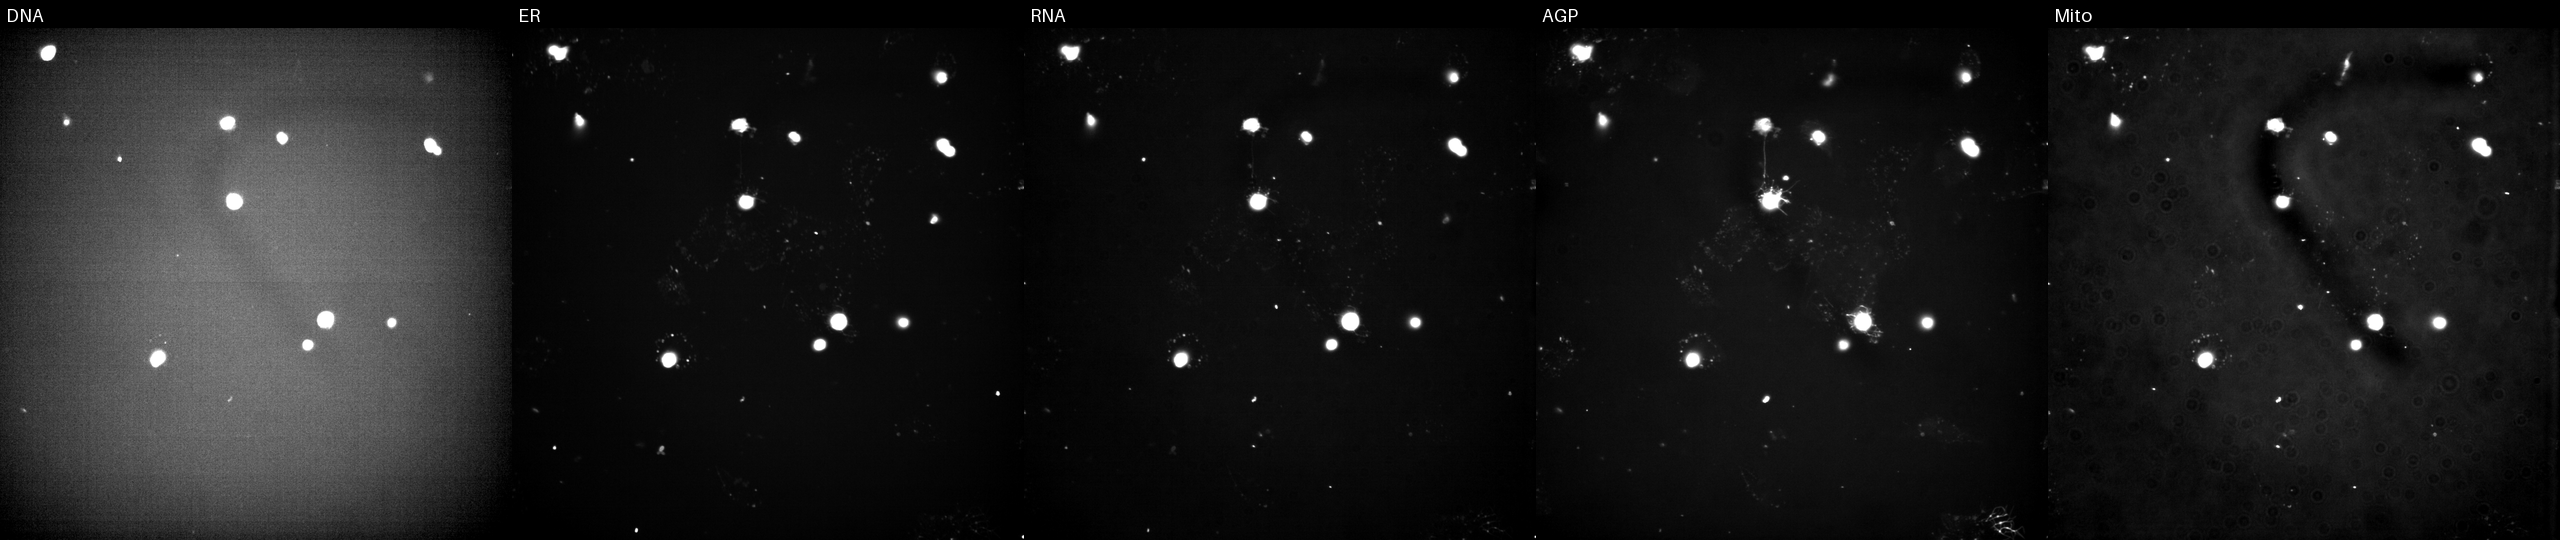
High-content fluorescence microscopy (Cell Painting). Cell line: U2OS. Perturbation: perturbed with a small-molecule compound (InChIKey IAYGCINLNONXHY-UHFFFAOYSA-N) (JUMP id JCP2022_033914). Panels show, left to right, DNA, ER, RNA, AGP, and Mito. Source 3, plate JCPQC053, well F22.